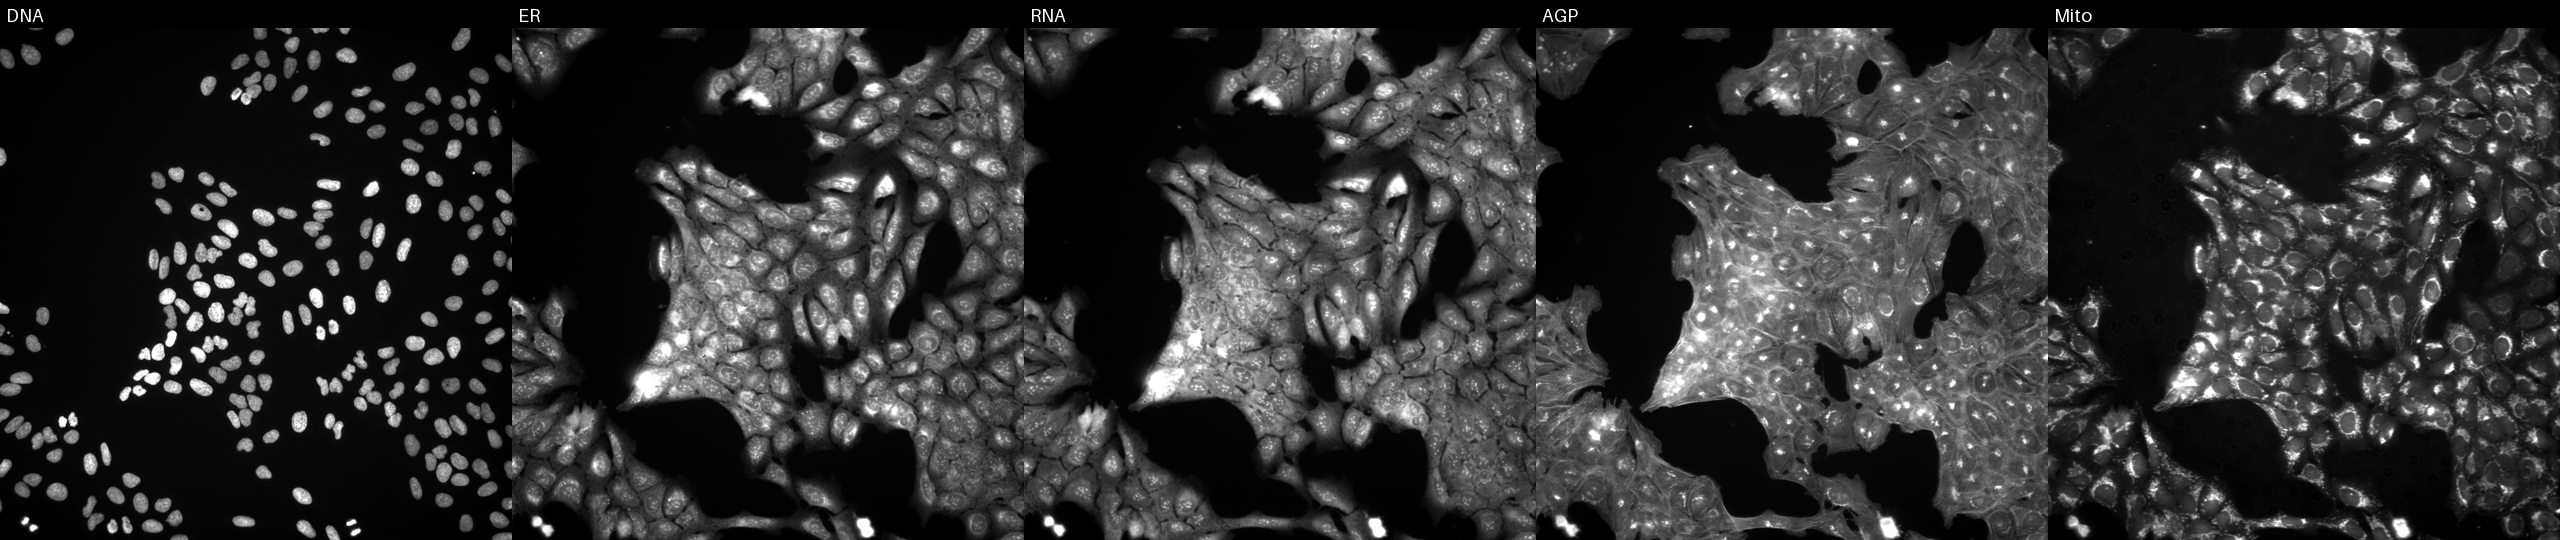
This image strip shows the five Cell Painting channels for a single field of U2OS cells exposed to DMSO alone as a negative control. From left to right: DNA, ER, RNA, AGP, and Mito. Source 3, plate JCPQC052, well E23.